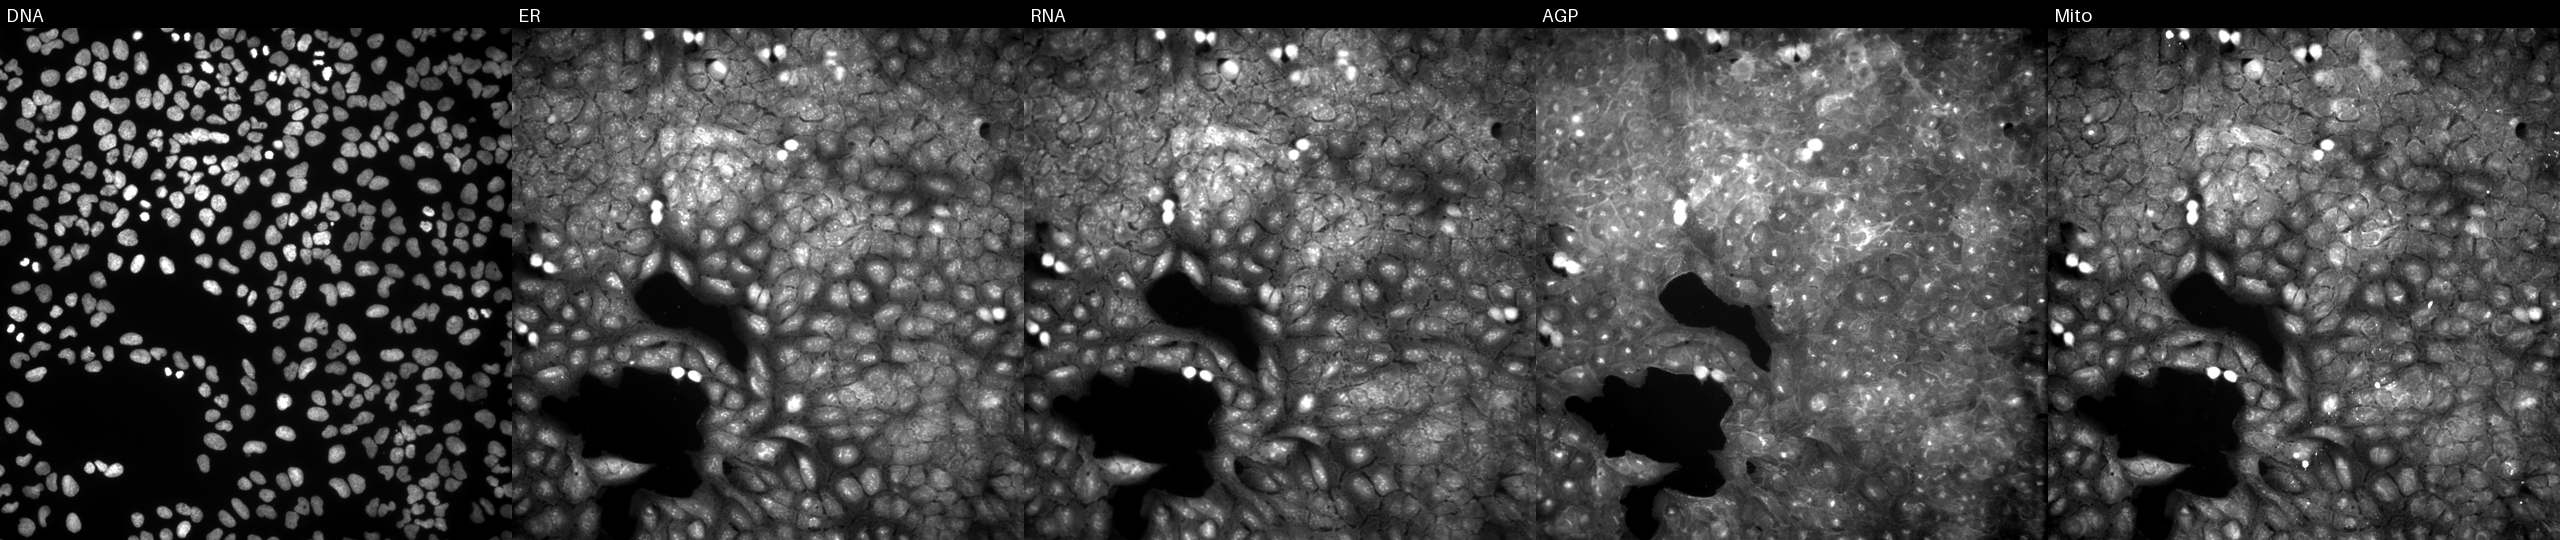
The five panels, left to right, show Hoechst 33342, concanavalin A, SYTO 14, phalloidin and WGA, MitoTracker. U2OS osteosarcoma cells exposed to a small-molecule compound (InChIKey CPQRVQPLUUZMCK-UHFFFAOYSA-N) (JUMP id JCP2022_012680). Cell Painting assay, JUMP-CP dataset. Source 9, plate GR00003382, well L28.